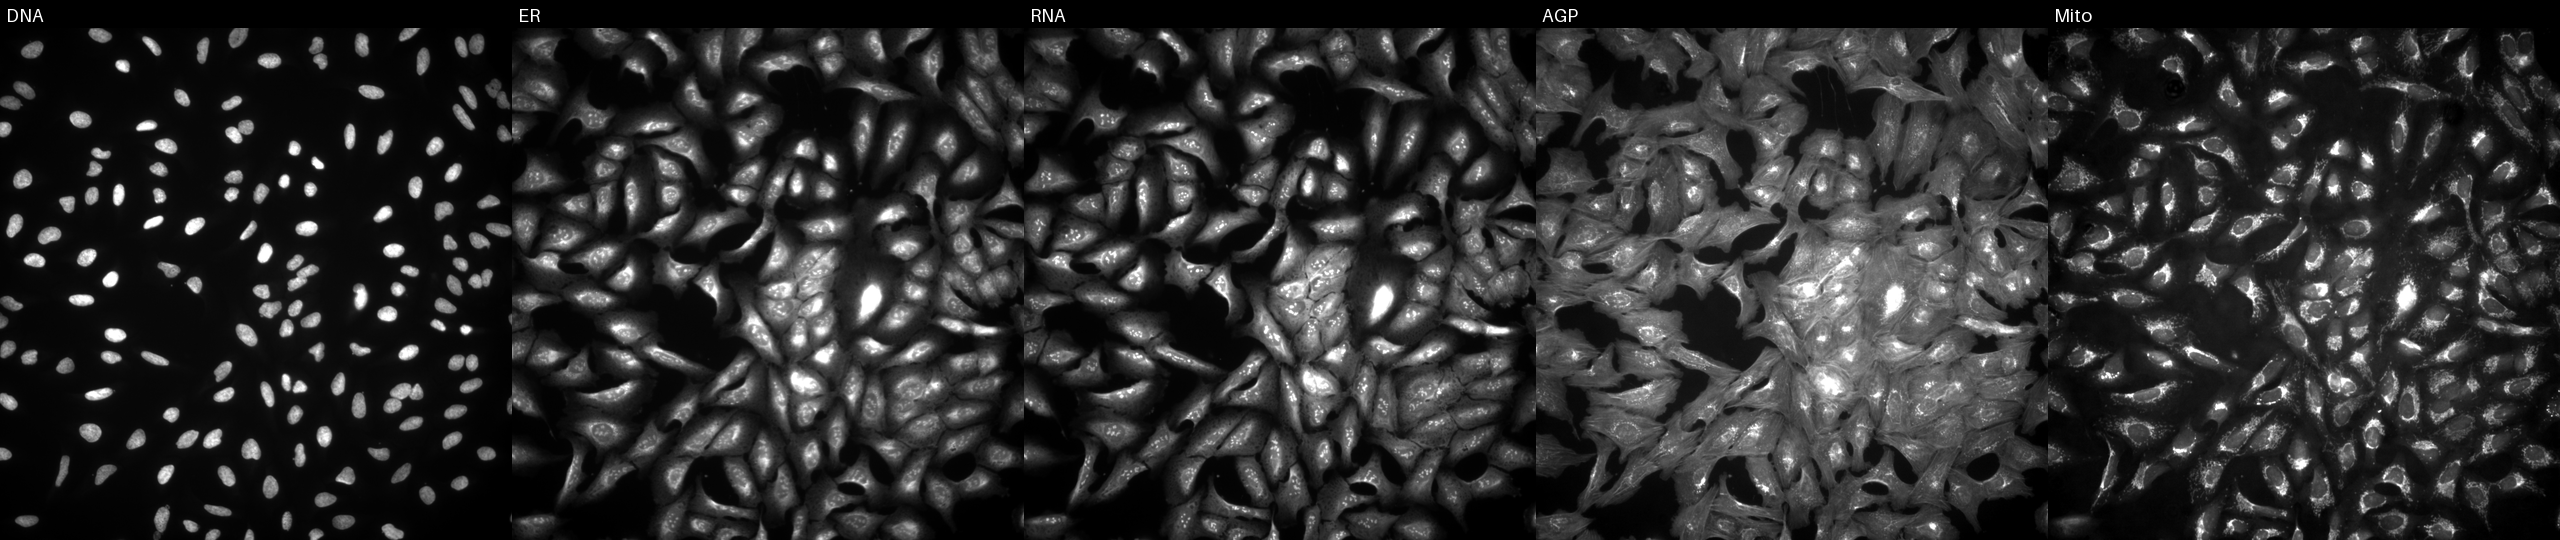
High-content fluorescence microscopy (Cell Painting). Cell line: U2OS. Perturbation: with C1orf116 overexpressed (ORF). Channels (left→right): DNA (nuclei); ER (endoplasmic reticulum); RNA (nucleoli and cytoplasmic RNA); AGP (actin cytoskeleton, Golgi, and plasma membrane); Mito (mitochondria).